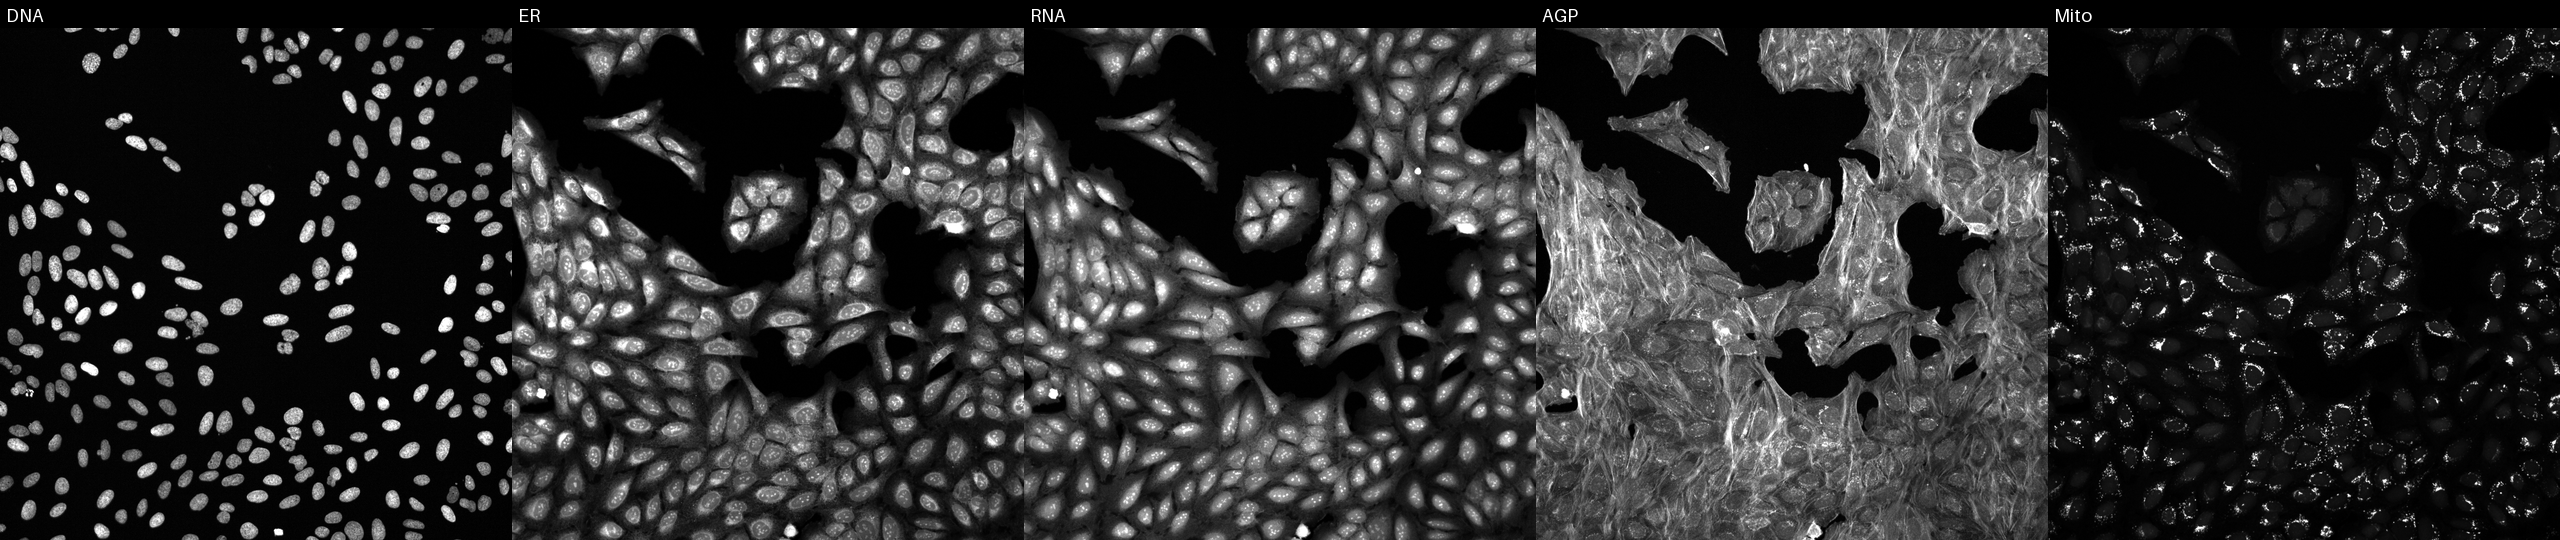
From left to right: DNA (nuclei); ER (endoplasmic reticulum); RNA (nucleoli and cytoplasmic RNA); AGP (actin cytoskeleton, Golgi, and plasma membrane); Mito (mitochondria). U2OS osteosarcoma cells perturbed with a small-molecule compound (InChIKey WGZOTBUYUFBEPZ-UHFFFAOYSA-N) (JUMP id JCP2022_098688). Cell Painting assay, JUMP-CP dataset. Source 6, plate 110000294901, well B09.